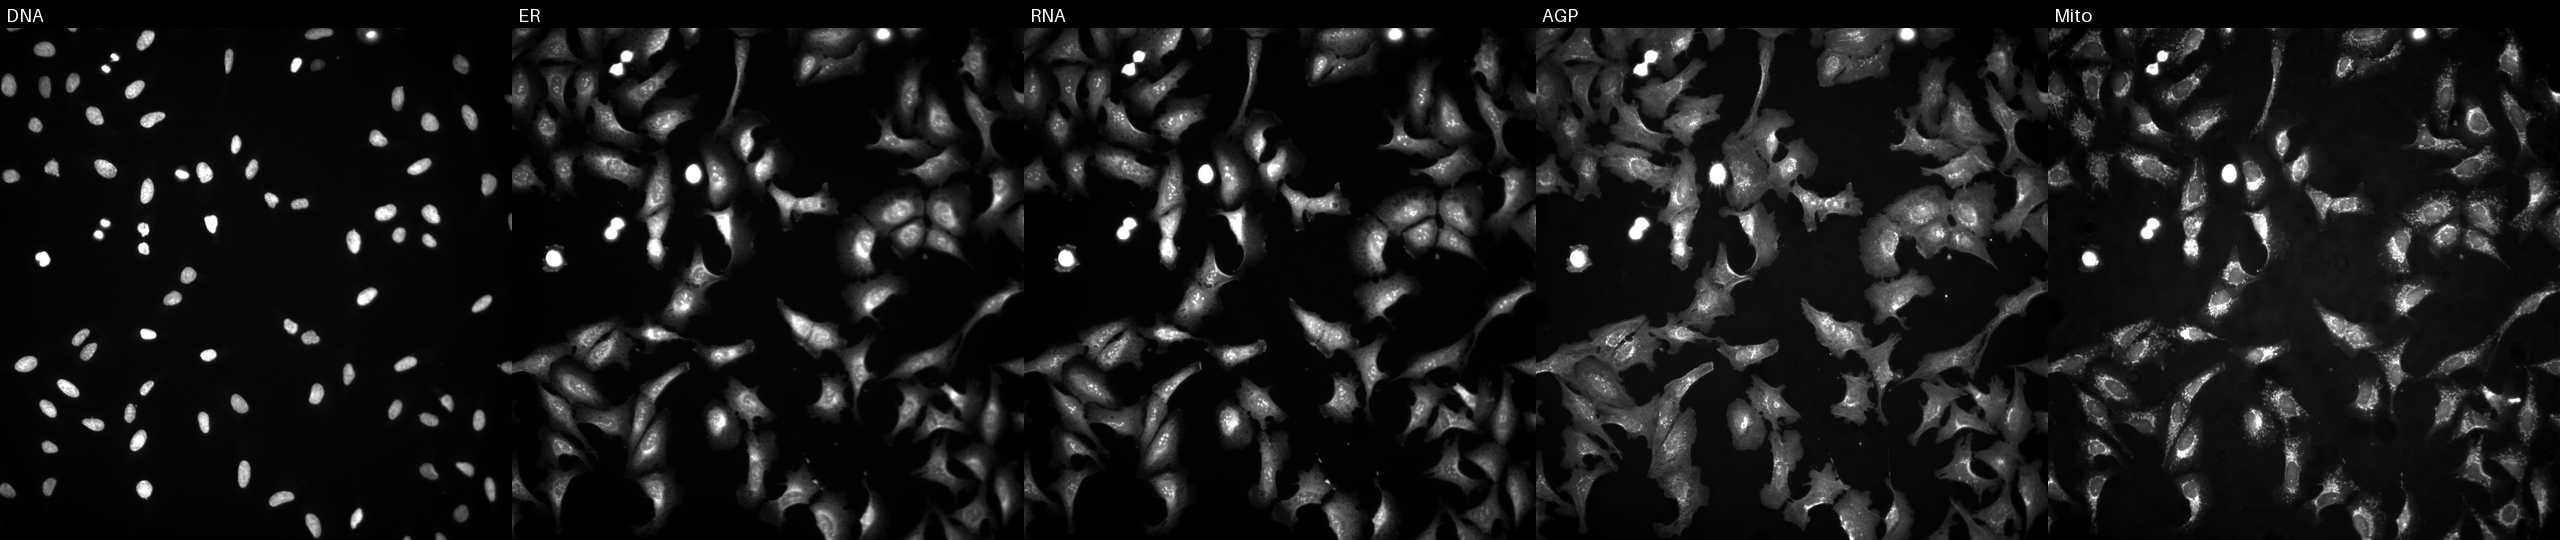
Channels (left→right): DNA, ER, RNA, AGP, and Mito. U2OS osteosarcoma cells overexpressing LOC646470 via ORF transduction (JUMP id JCP2022_912796). Cell Painting assay, JUMP-CP dataset. Source 4, plate BR00124787, well I23.